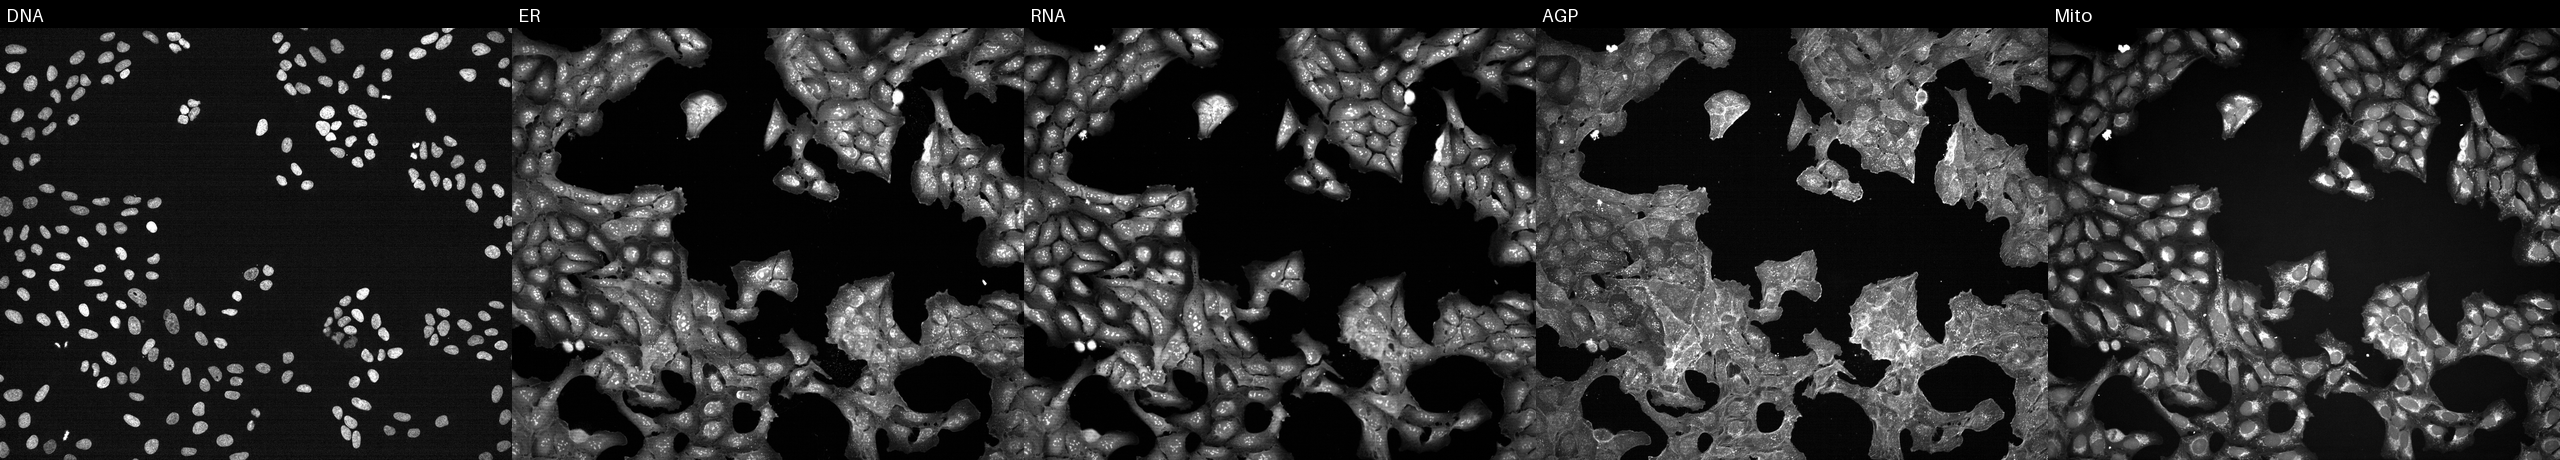
Panels show, left to right, Hoechst 33342, concanavalin A, SYTO 14, phalloidin and WGA, MitoTracker. U2OS osteosarcoma cells perturbed with a small-molecule compound [SMILES: CCOC(=O)Nc1ccc(=NCc2ccc(F)cc2)[nH]c1N]. Cell Painting assay, JUMP-CP dataset.